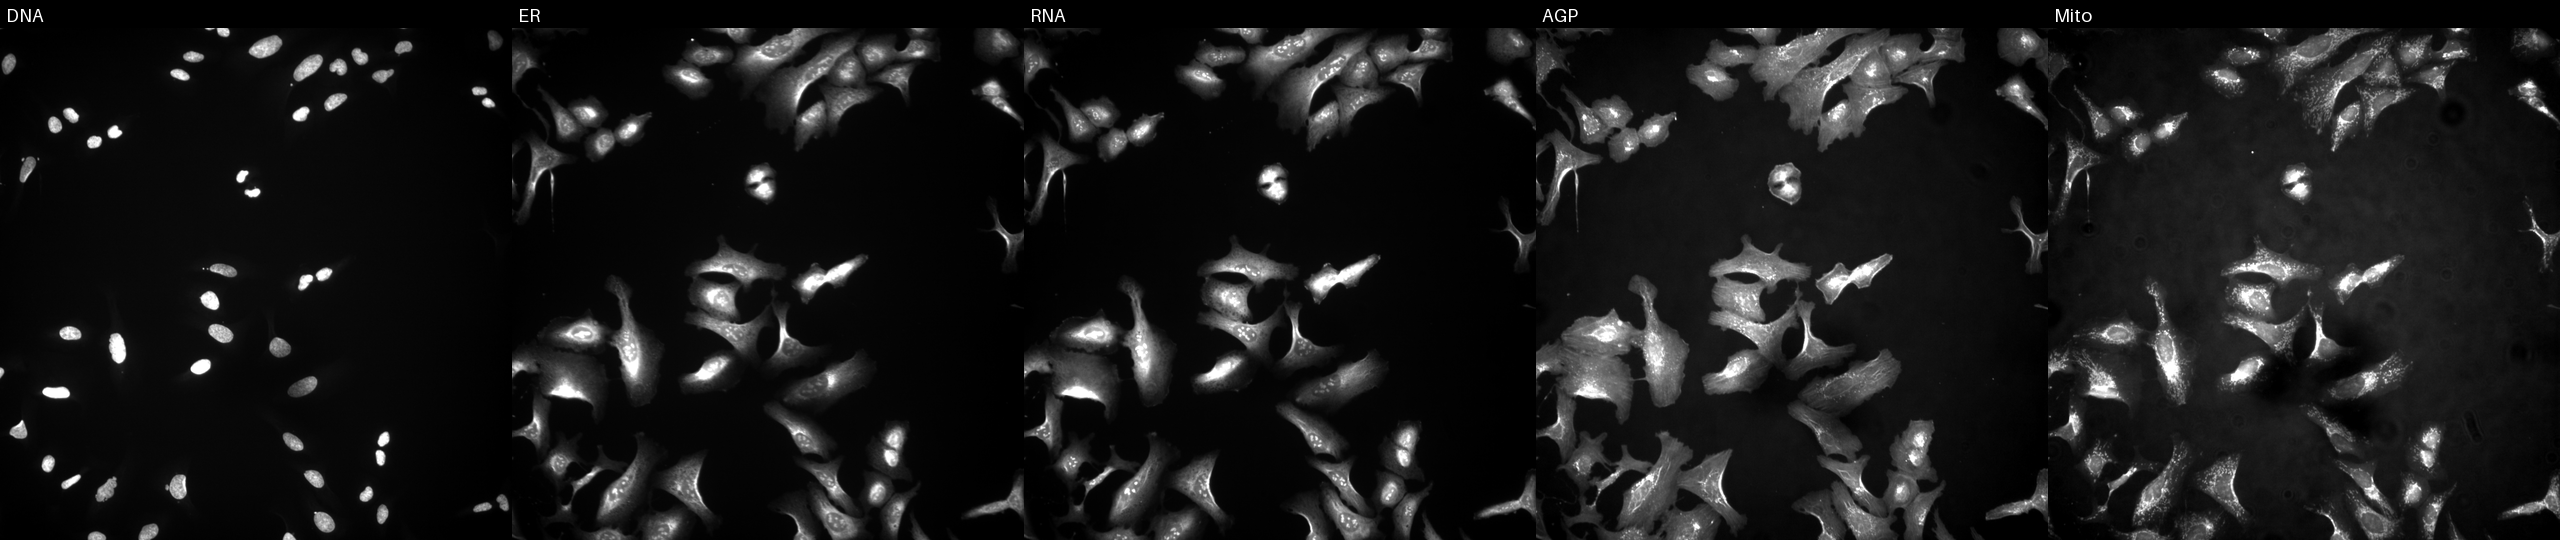
Panels show, left to right, DNA (nuclei); ER (endoplasmic reticulum); RNA (nucleoli and cytoplasmic RNA); AGP (actin cytoskeleton, Golgi, and plasma membrane); Mito (mitochondria). U2OS osteosarcoma cells with OTUB2 overexpressed (ORF). Cell Painting assay, JUMP-CP dataset.